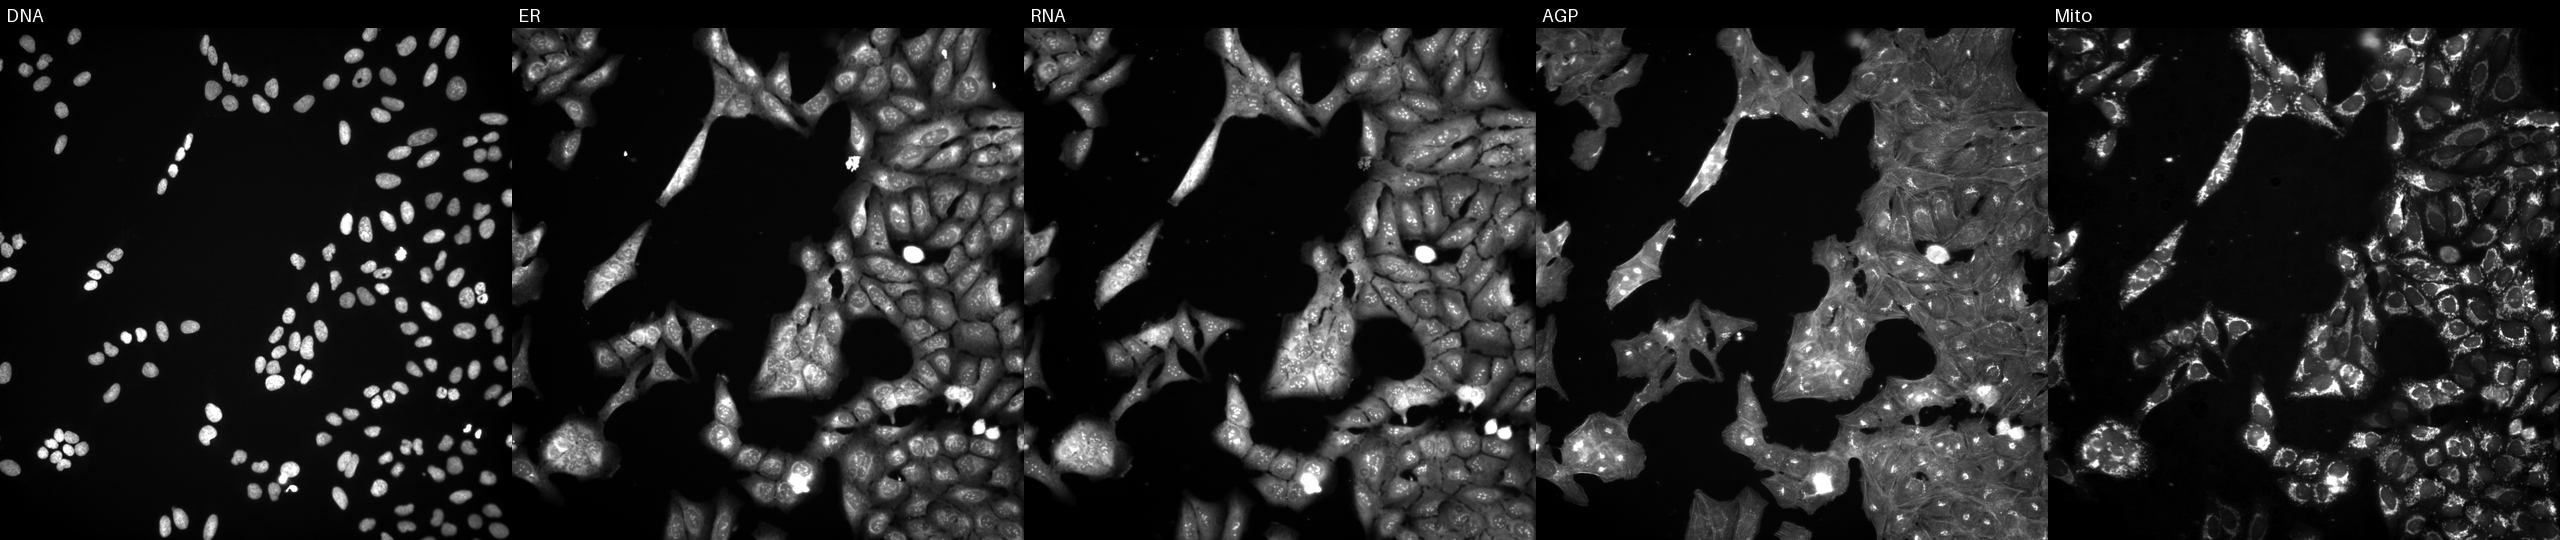
Panels show, left to right, Hoechst 33342, concanavalin A, SYTO 14, phalloidin and WGA, MitoTracker. U2OS osteosarcoma cells treated with a small-molecule compound (InChIKey DKUIFWHJQCQVNR-UHFFFAOYSA-N) (JUMP id JCP2022_016584). Cell Painting assay, JUMP-CP dataset.